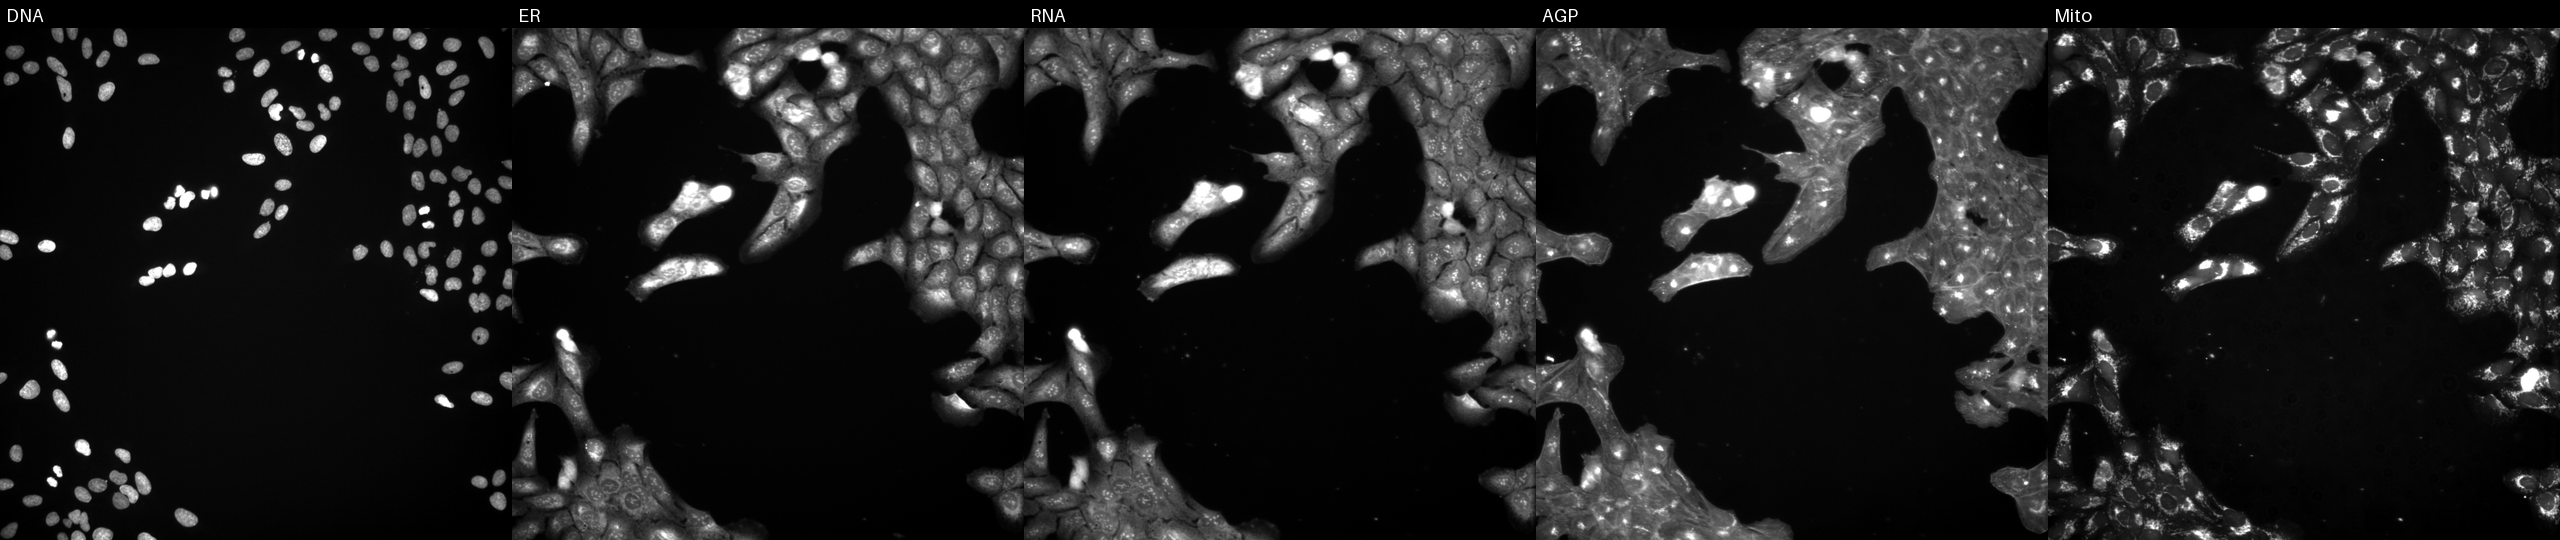
High-content fluorescence microscopy (Cell Painting). Cell line: U2OS. Perturbation: exposed to a small-molecule compound (InChIKey QWJOPXDAQCDRRM-UHFFFAOYSA-N). From left to right: DNA (nuclei); ER (endoplasmic reticulum); RNA (nucleoli and cytoplasmic RNA); AGP (actin cytoskeleton, Golgi, and plasma membrane); Mito (mitochondria). Source 3, plate JCPQC052, well M16.